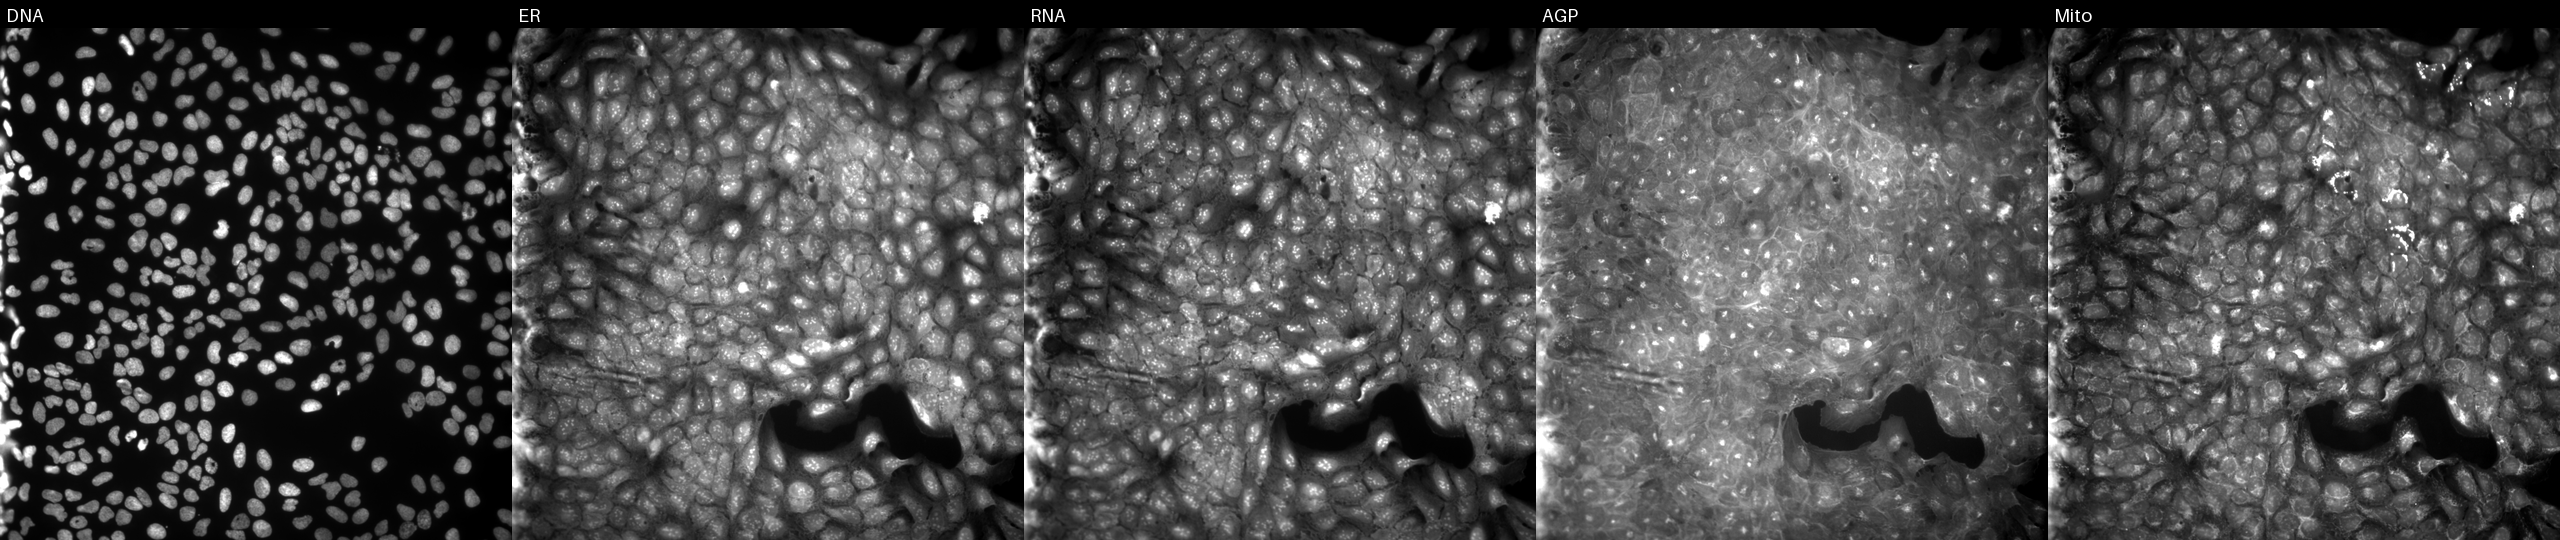
JUMP Cell Painting — COMPOUND plate. U2OS cells treated with a small-molecule compound [SMILES: CCCOC(=O)c1ccc(OCC(O)CN2CCN(C(=O)c3ccccc3)CC2)cc1] (JUMP id JCP2022_040098). The five panels, left to right, show Hoechst 33342, concanavalin A, SYTO 14, phalloidin and WGA, MitoTracker.